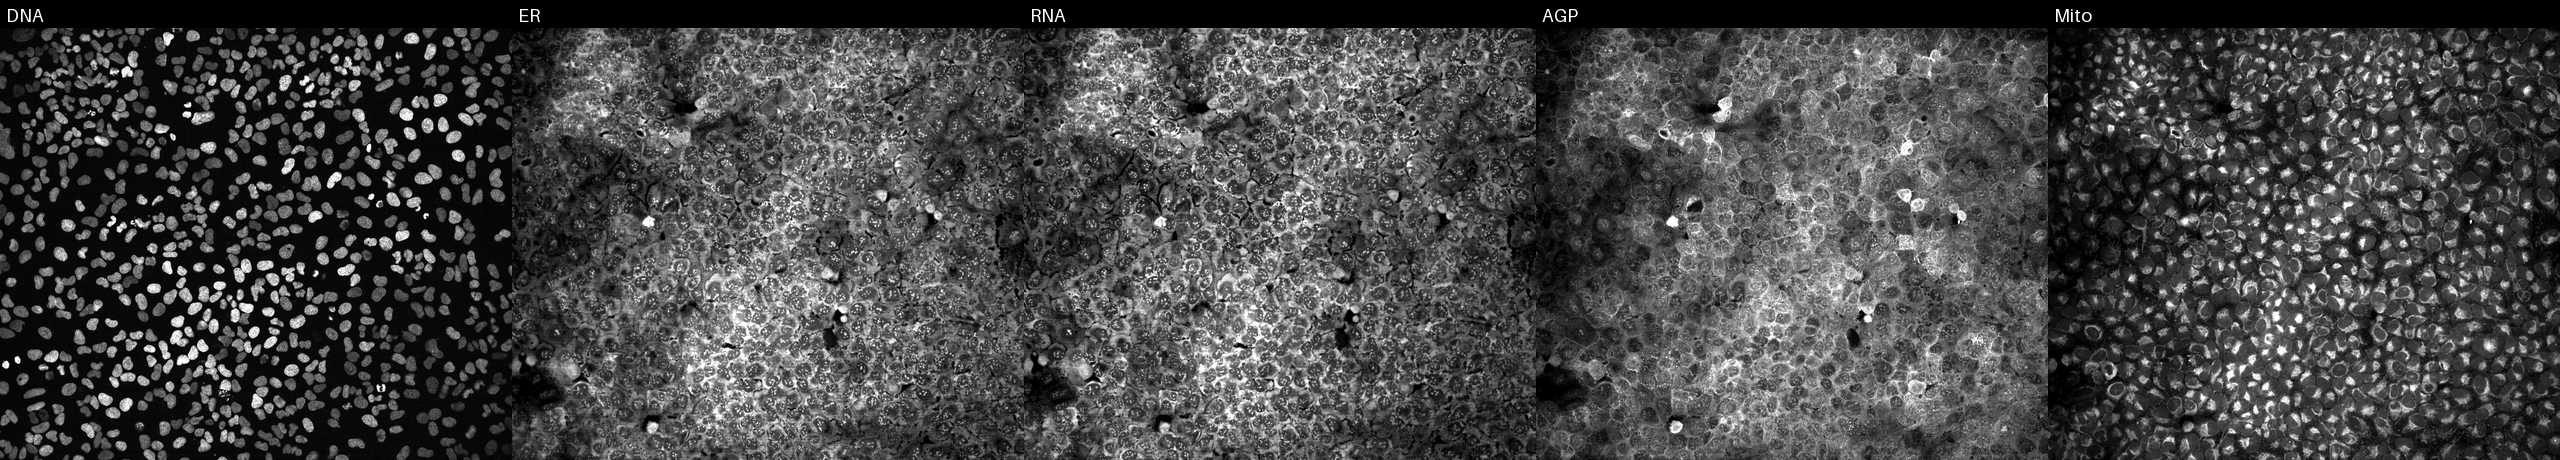
This image strip shows the five Cell Painting channels for a single field of U2OS cells with no CRISPR guide (negative control) (JUMP id JCP2022_800001). The five panels, left to right, show Hoechst 33342, concanavalin A, SYTO 14, phalloidin and WGA, MitoTracker.